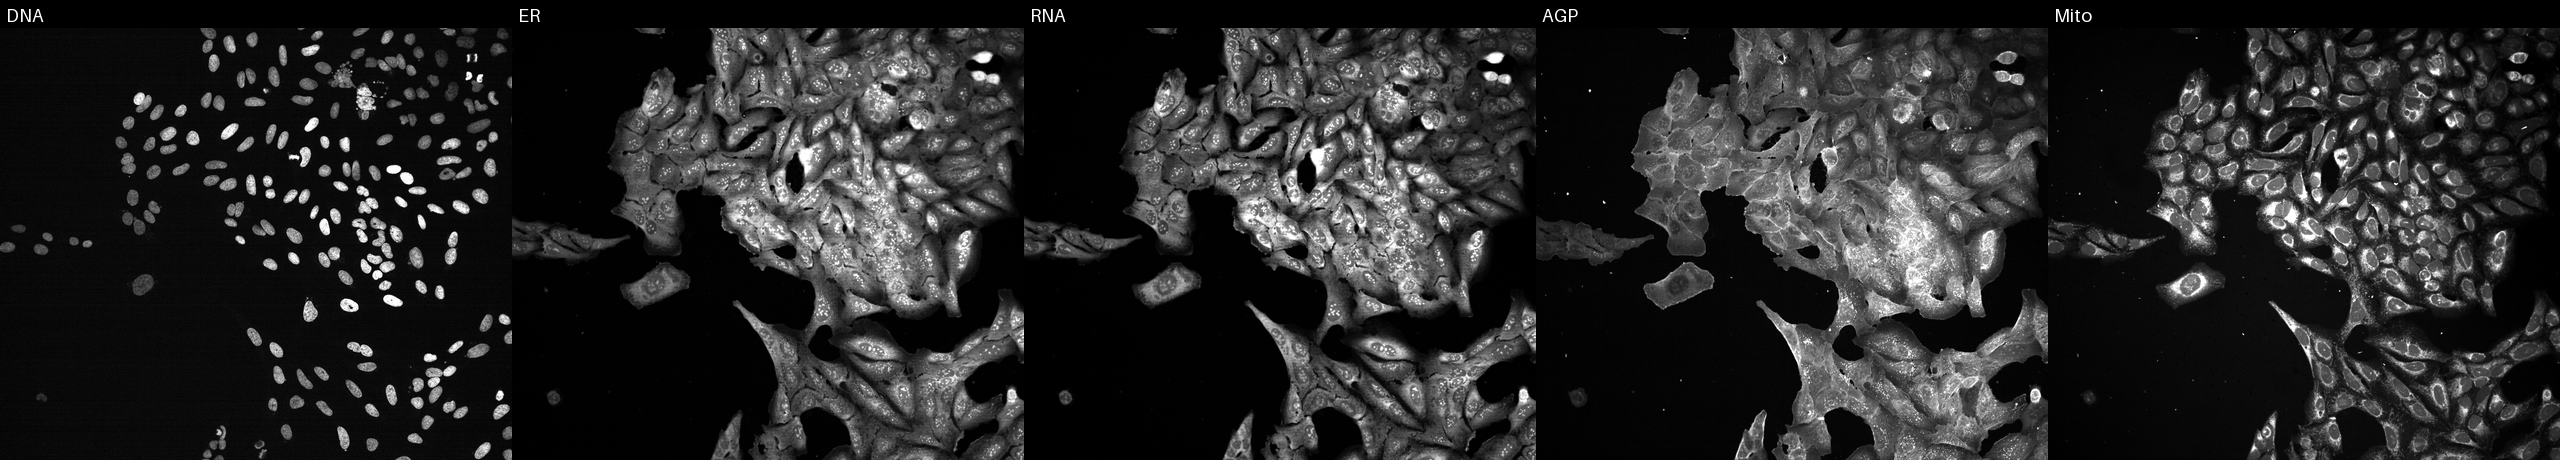
JUMP Cell Painting — CRISPR plate. U2OS cells with ADAM17 knocked out by CRISPR (JUMP id JCP2022_800169). Panels show, left to right, Hoechst 33342, concanavalin A, SYTO 14, phalloidin and WGA, MitoTracker.